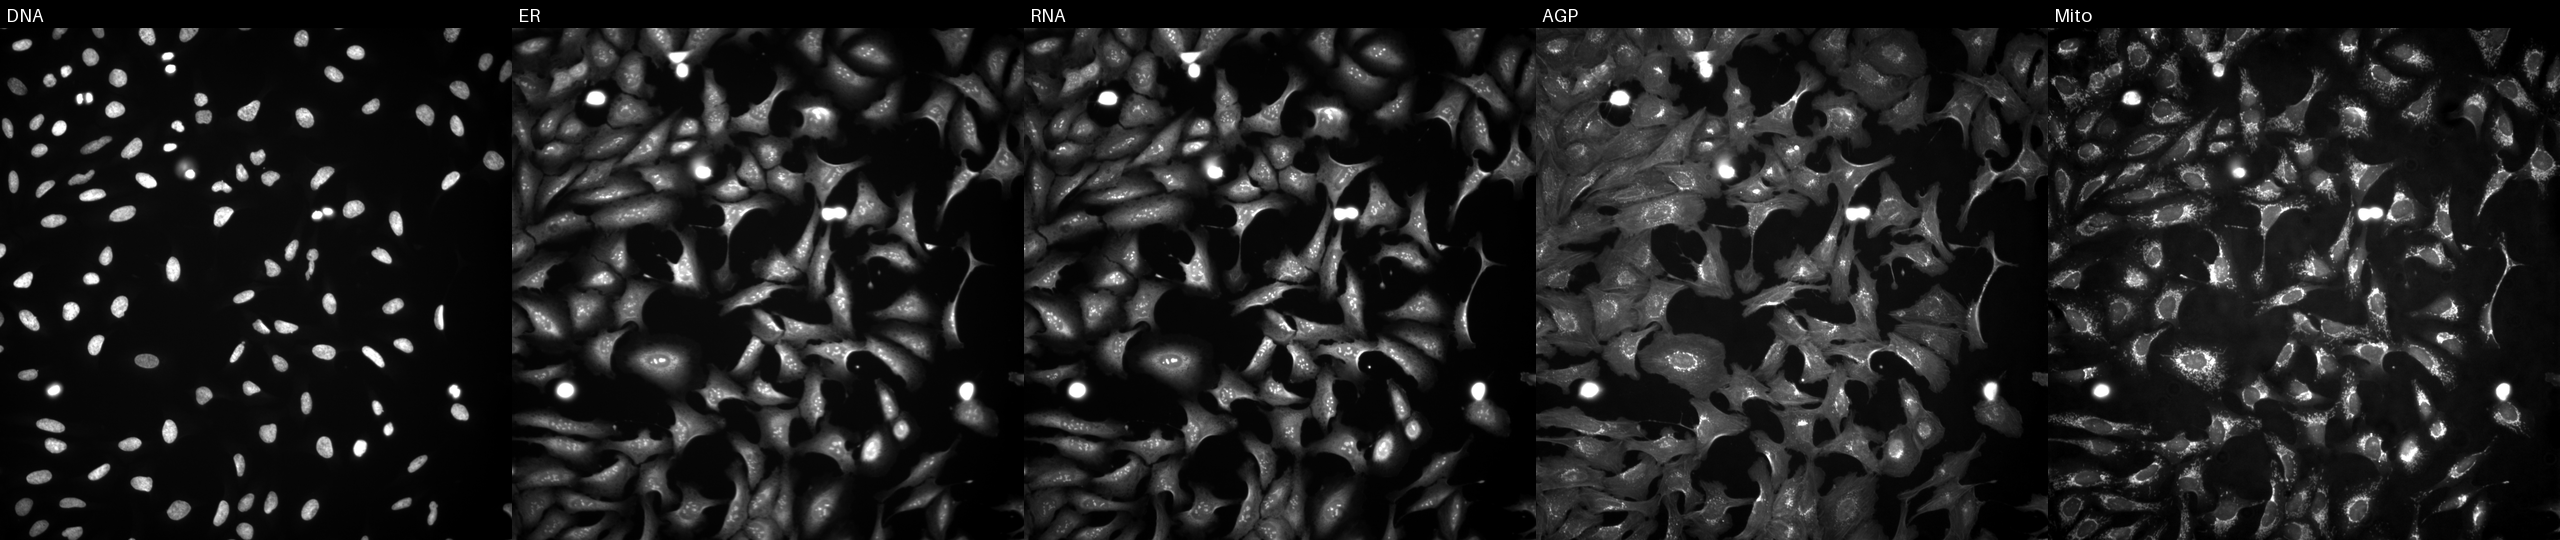
This image strip shows the five Cell Painting channels for a single field of U2OS cells with DTX2 overexpressed (ORF) (JUMP id JCP2022_908765). The five panels, left to right, show DNA, ER, RNA, AGP, and Mito.